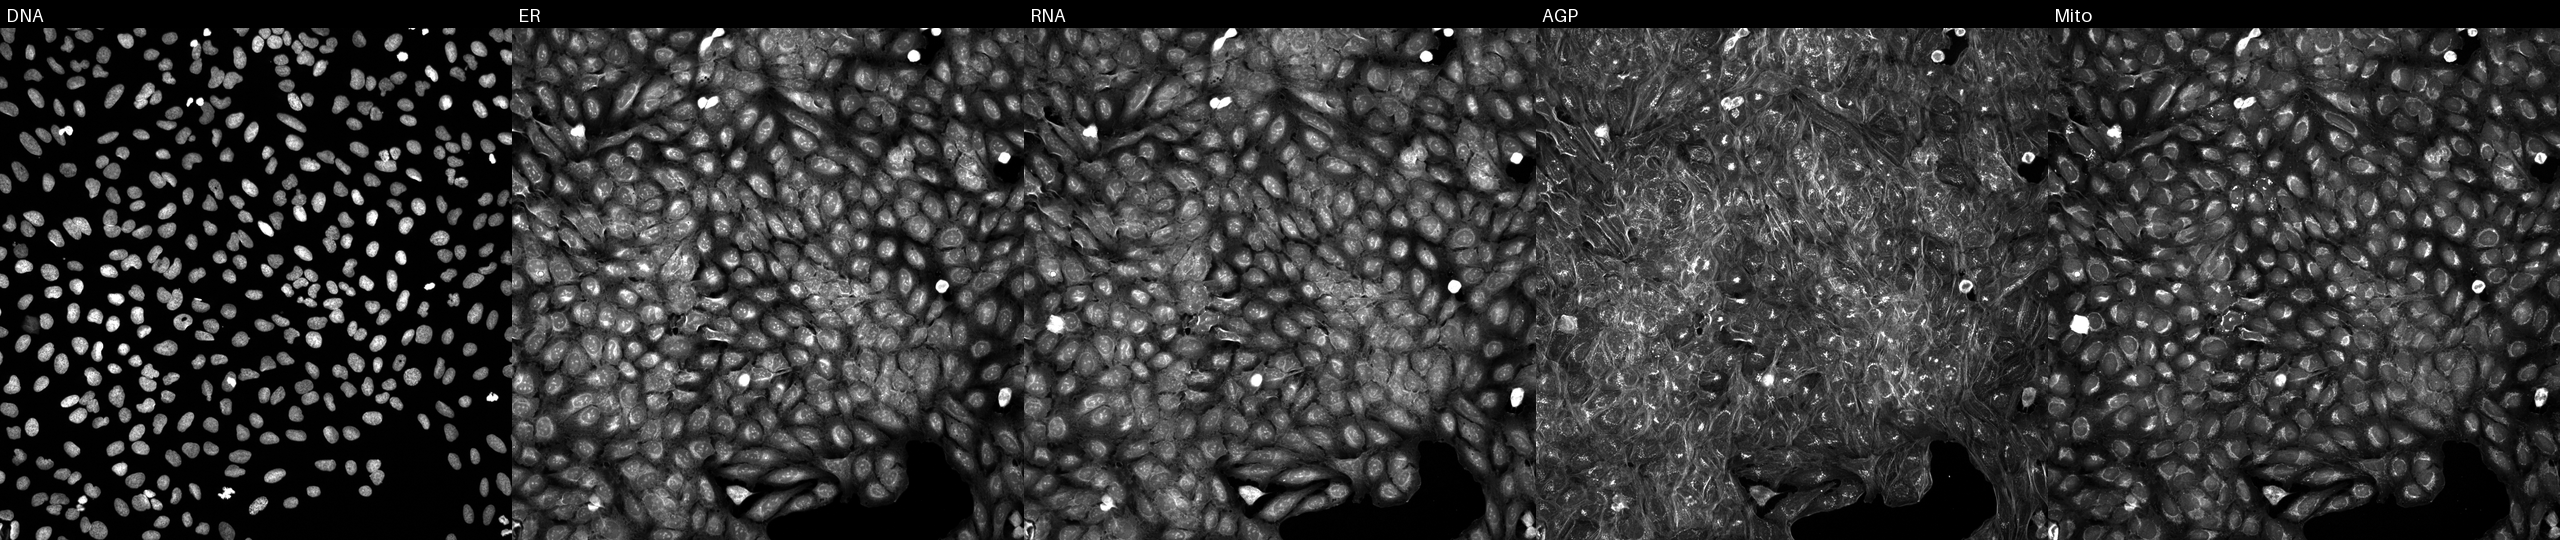
U2OS cells, Cell Painting assay, treated with a small-molecule compound [SMILES: CC(C)(C)n1cc(C(=O)N2CCNC(=O)CC2c2ccccc2)cn1]. Panels show, left to right, DNA, ER, RNA, AGP, and Mito. Each panel is percentile-stretched 16-bit fluorescence.